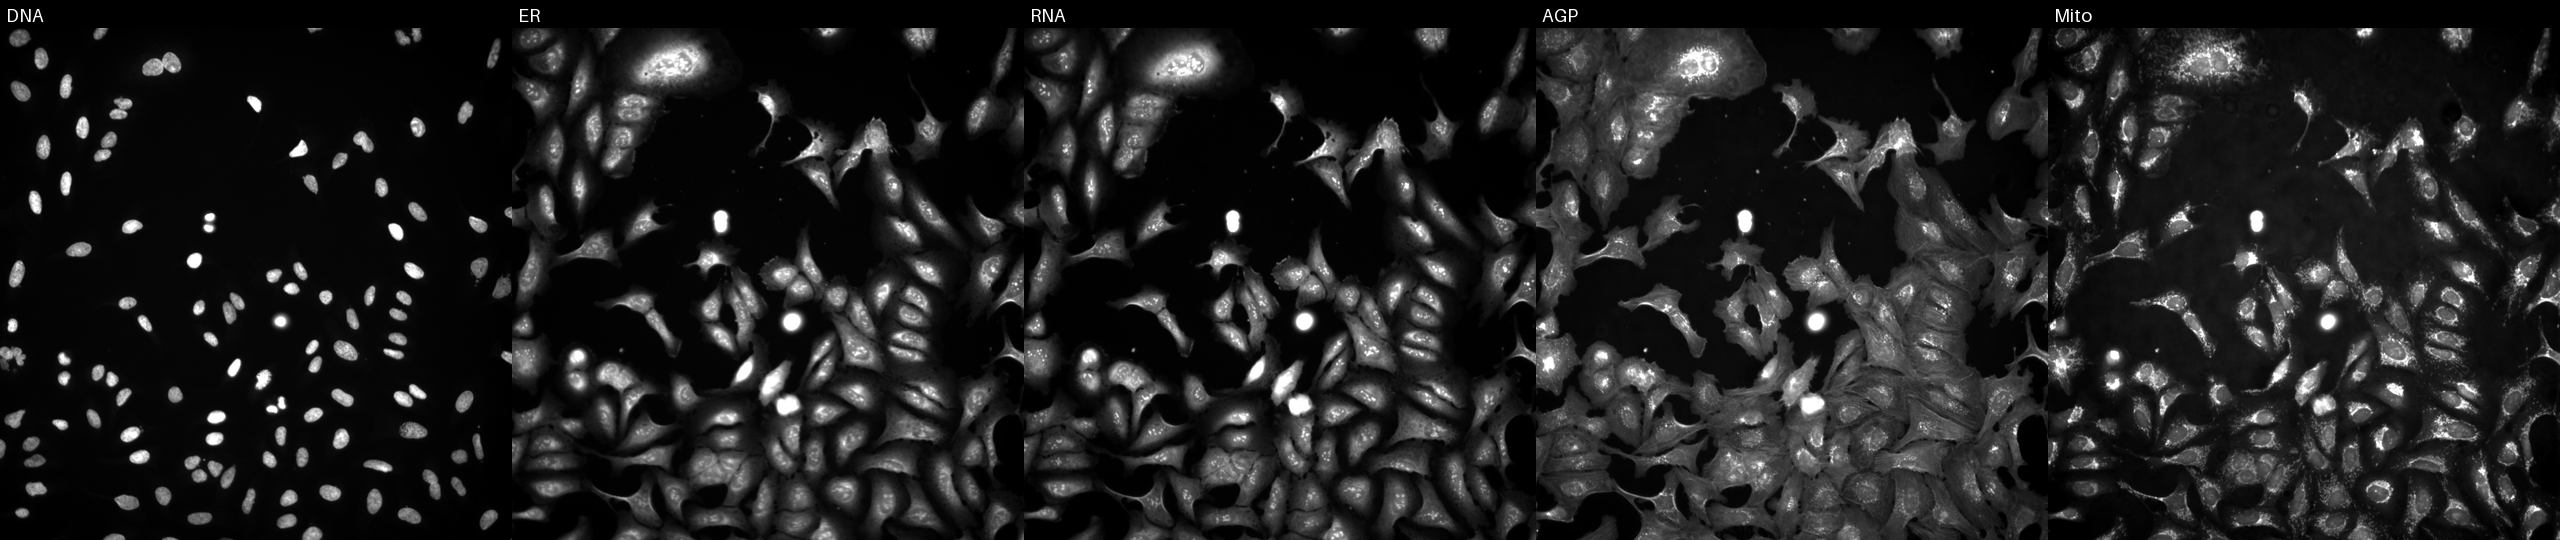
From left to right: DNA, ER, RNA, AGP, and Mito. U2OS osteosarcoma cells overexpressing PIM2 via ORF transduction (JUMP id JCP2022_914004). Cell Painting assay, JUMP-CP dataset. Source 4, plate BR00123945, well A03.